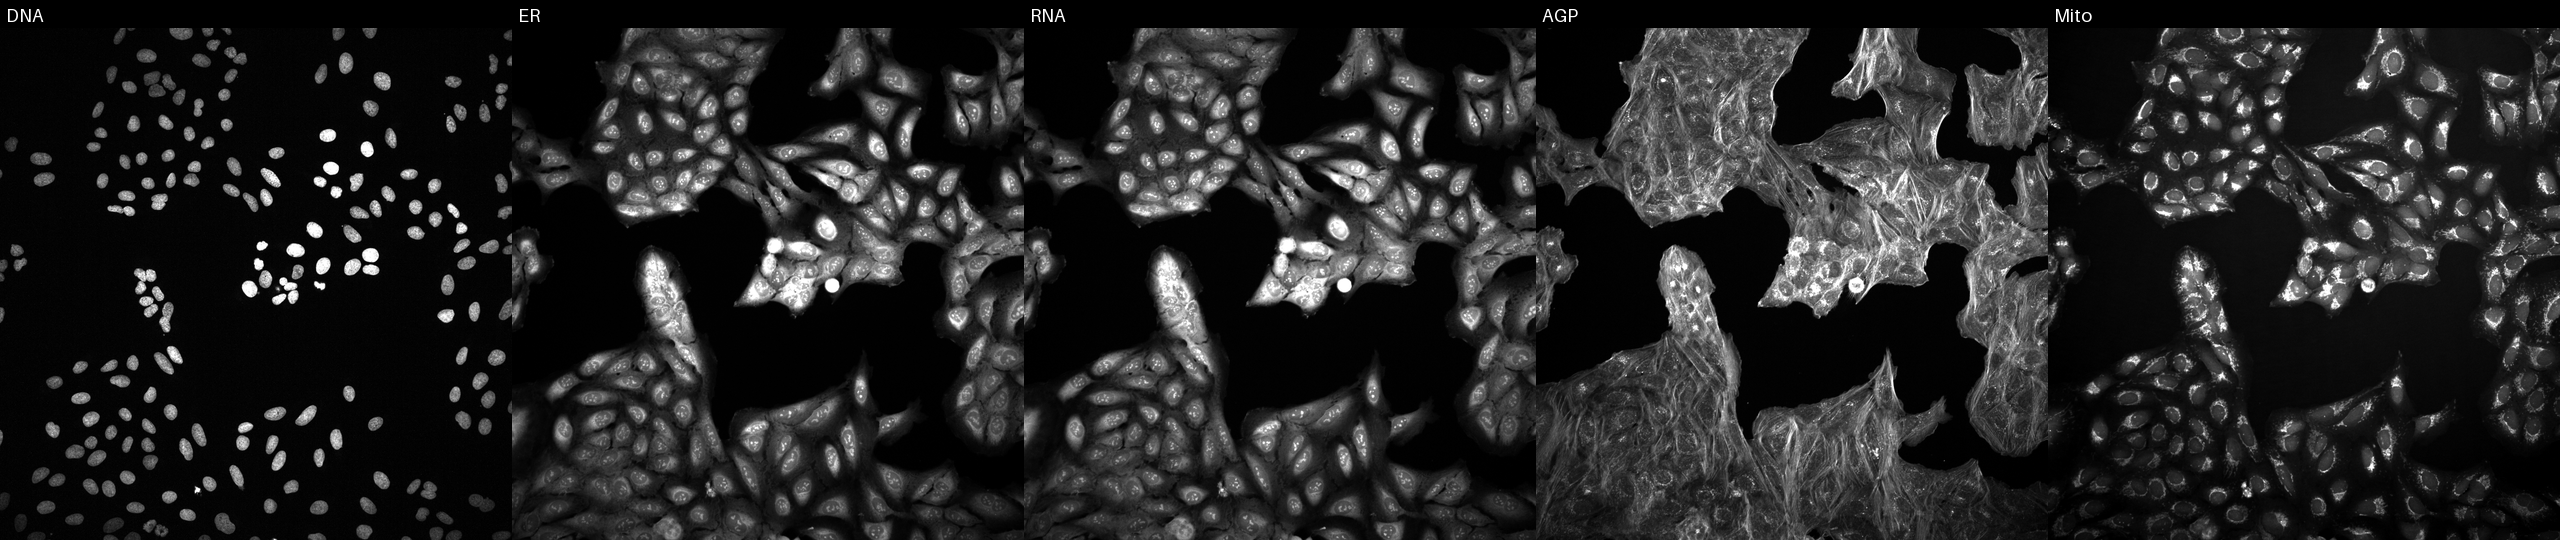
U2OS cells, Cell Painting assay, exposed to a small-molecule compound (InChIKey WXPNDRBBWZMPQG-UHFFFAOYSA-N) [SMILES: Cc1cc2c(s1)=Nc1ccccc1NC=2N1CCN(C)CC1] (JUMP id JCP2022_101857). Panels show, left to right, DNA (nuclei); ER (endoplasmic reticulum); RNA (nucleoli and cytoplasmic RNA); AGP (actin cytoskeleton, Golgi, and plasma membrane); Mito (mitochondria). Each panel is percentile-stretched 16-bit fluorescence.